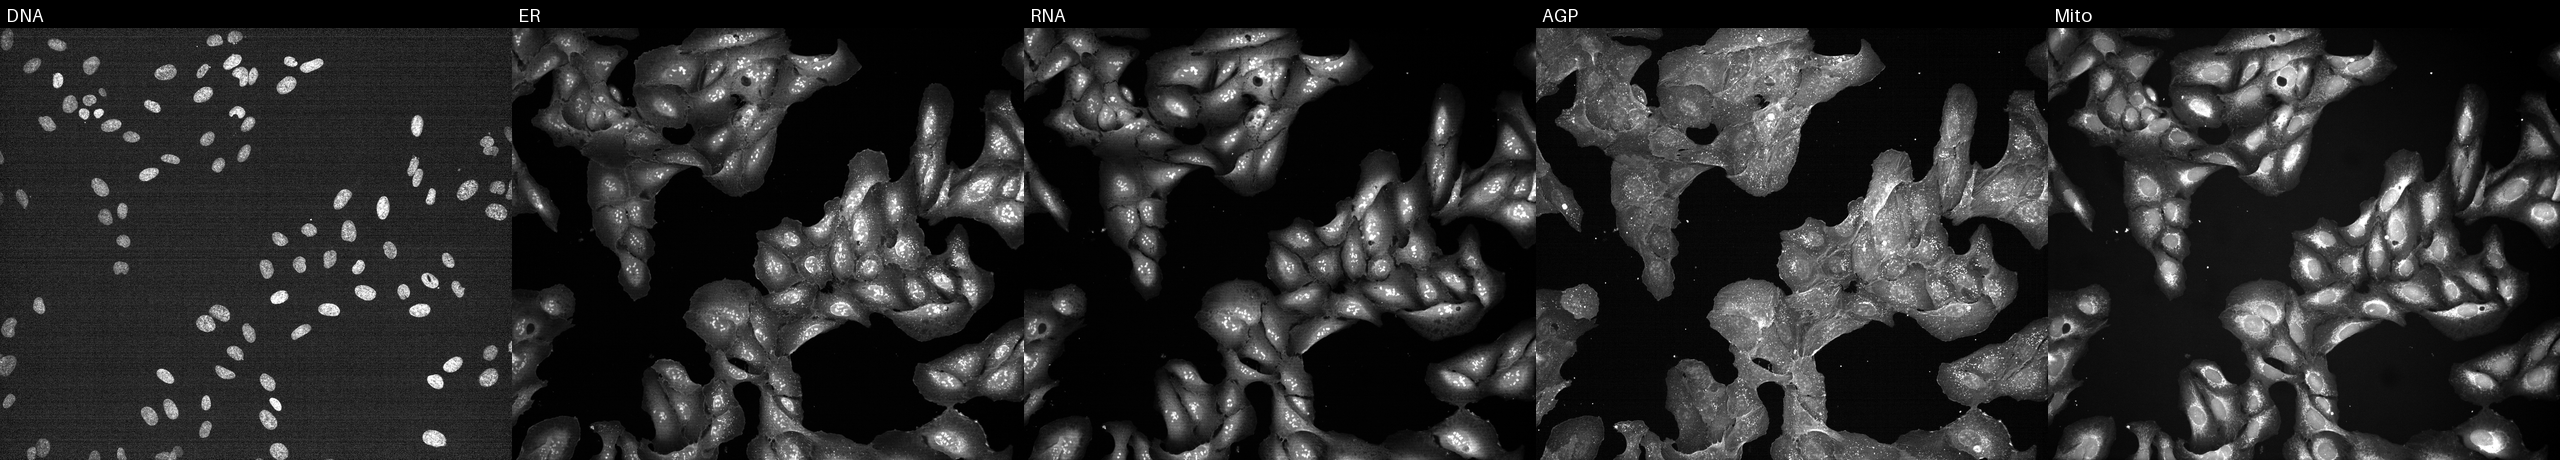
Five-channel Cell Painting image of U2OS cells perturbed with a small-molecule compound [SMILES: N=c1[nH]c(F)nc2c1ncn2C1OC(CO[PH](=O)(=O)O)C(O)C1O]. From left to right: DNA (nuclei); ER (endoplasmic reticulum); RNA (nucleoli and cytoplasmic RNA); AGP (actin cytoskeleton, Golgi, and plasma membrane); Mito (mitochondria).